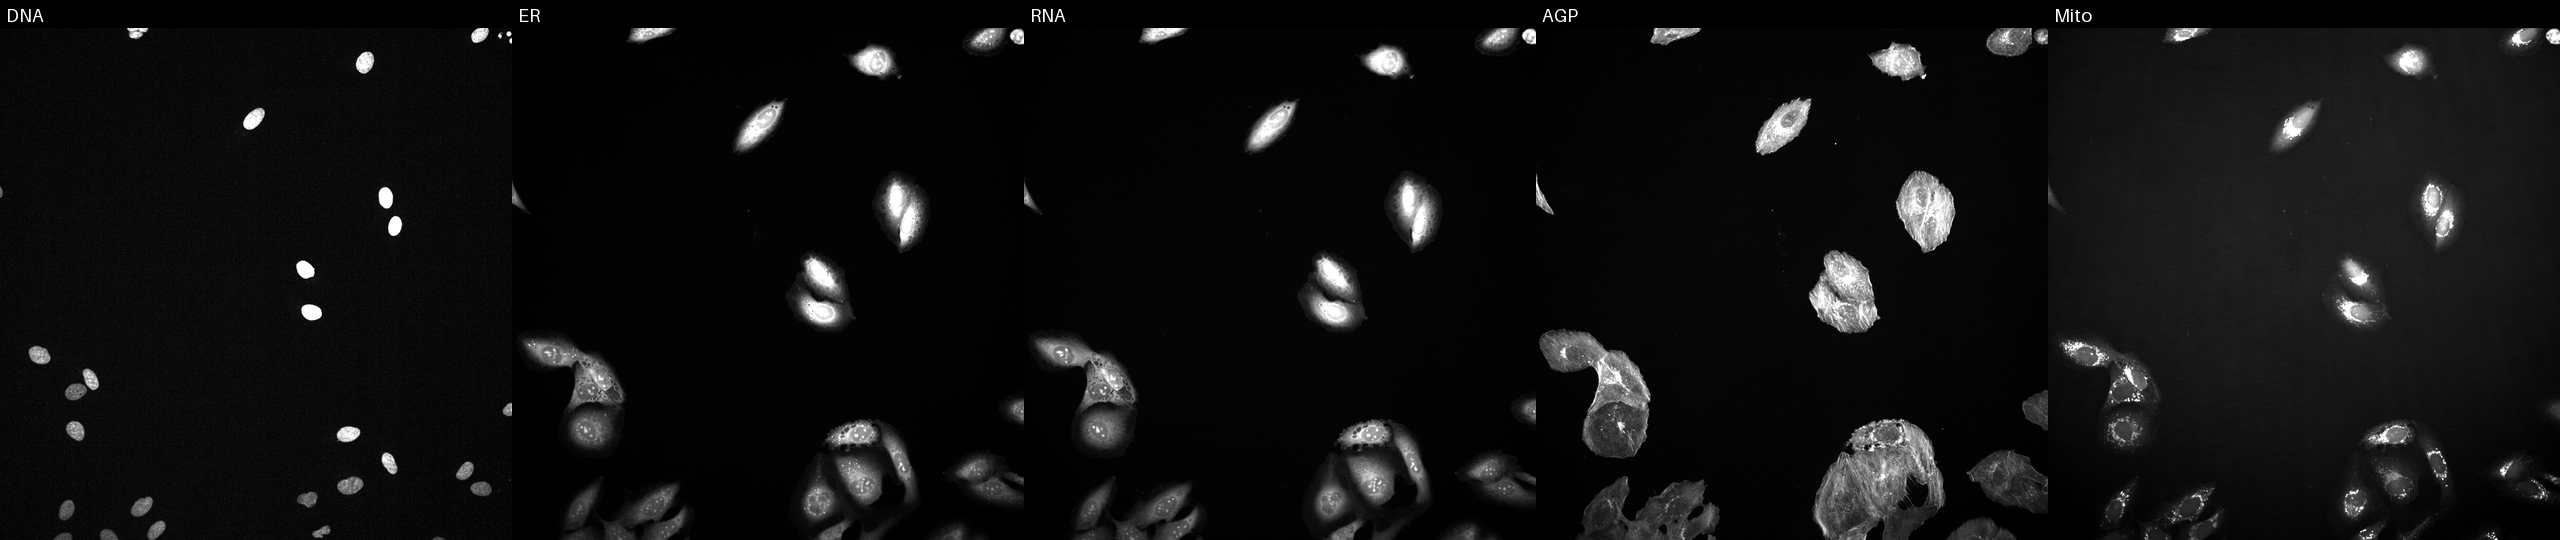
High-content fluorescence microscopy (Cell Painting). Cell line: U2OS. Perturbation: perturbed with a small-molecule compound (InChIKey UTBOEBCWXGDOGI-UHFFFAOYSA-N). Channels (left→right): DNA, ER, RNA, AGP, and Mito.